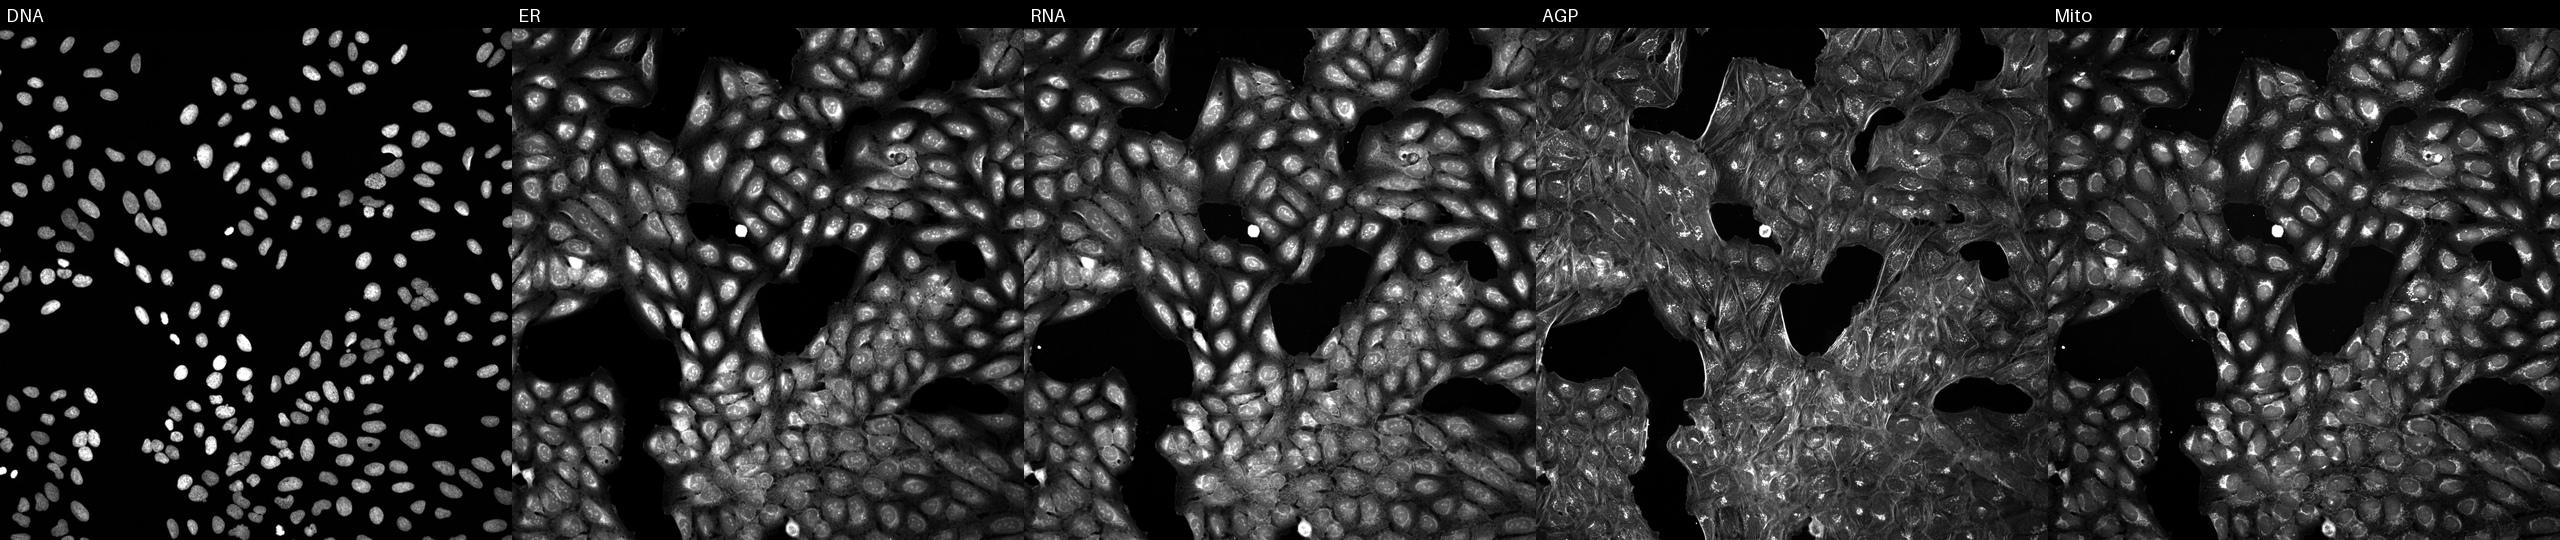
U2OS cells, Cell Painting assay, perturbed with a small-molecule compound. From left to right: DNA, ER, RNA, AGP, and Mito. Each panel is percentile-stretched 16-bit fluorescence.